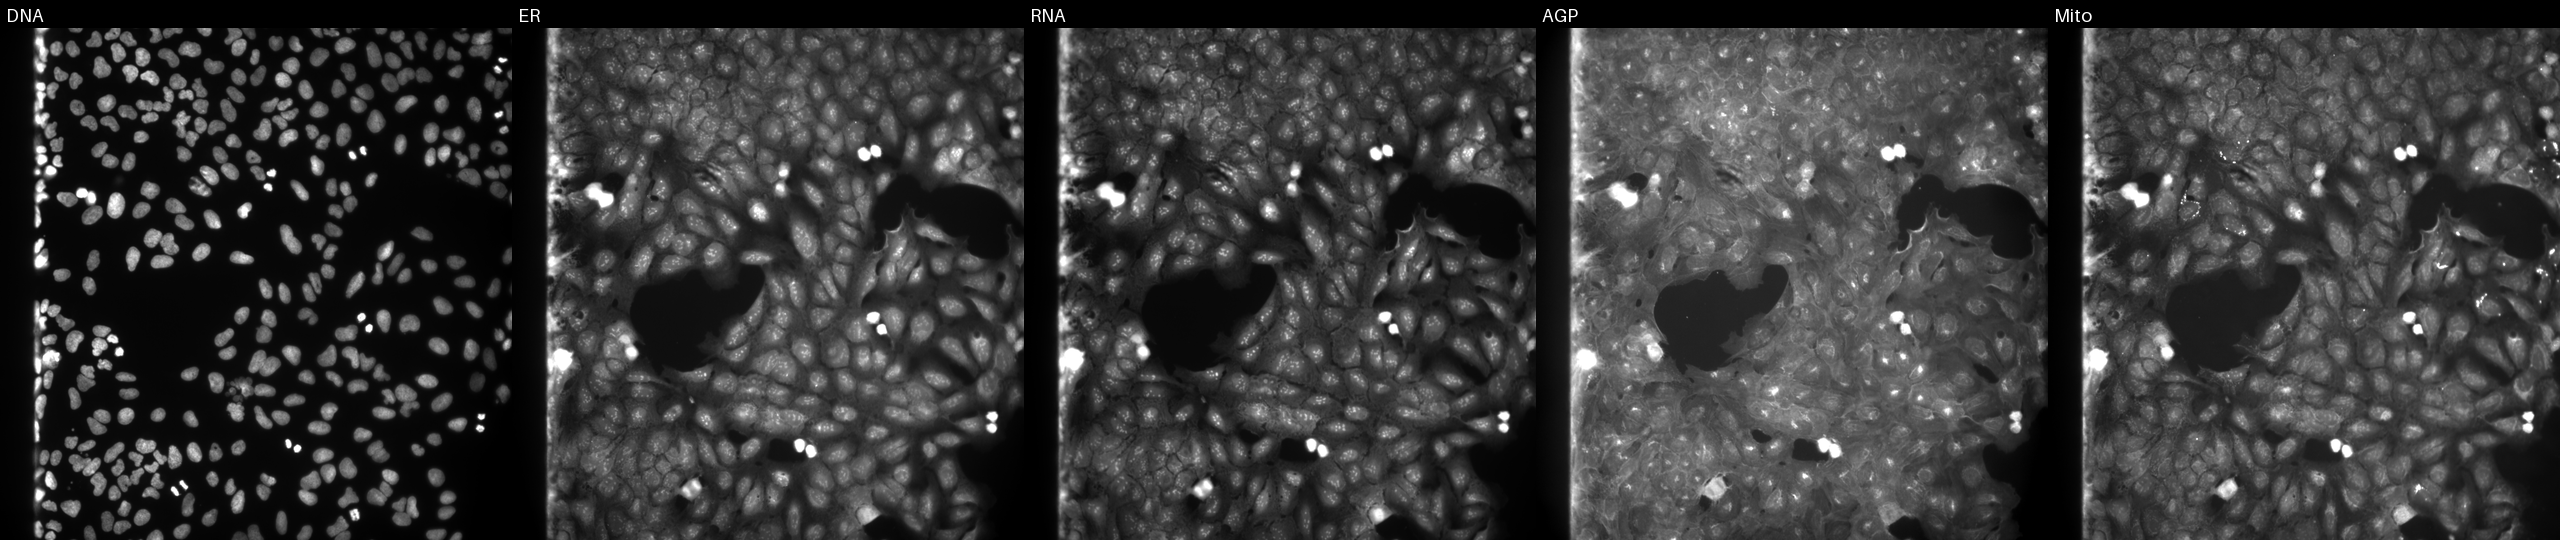
JUMP Cell Painting — COMPOUND plate. U2OS cells treated with a small-molecule compound (InChIKey DYVSHYXENTWYCL-UHFFFAOYSA-N). Panels show, left to right, DNA, ER, RNA, AGP, and Mito. Source 9, plate GR00003382, well D06.